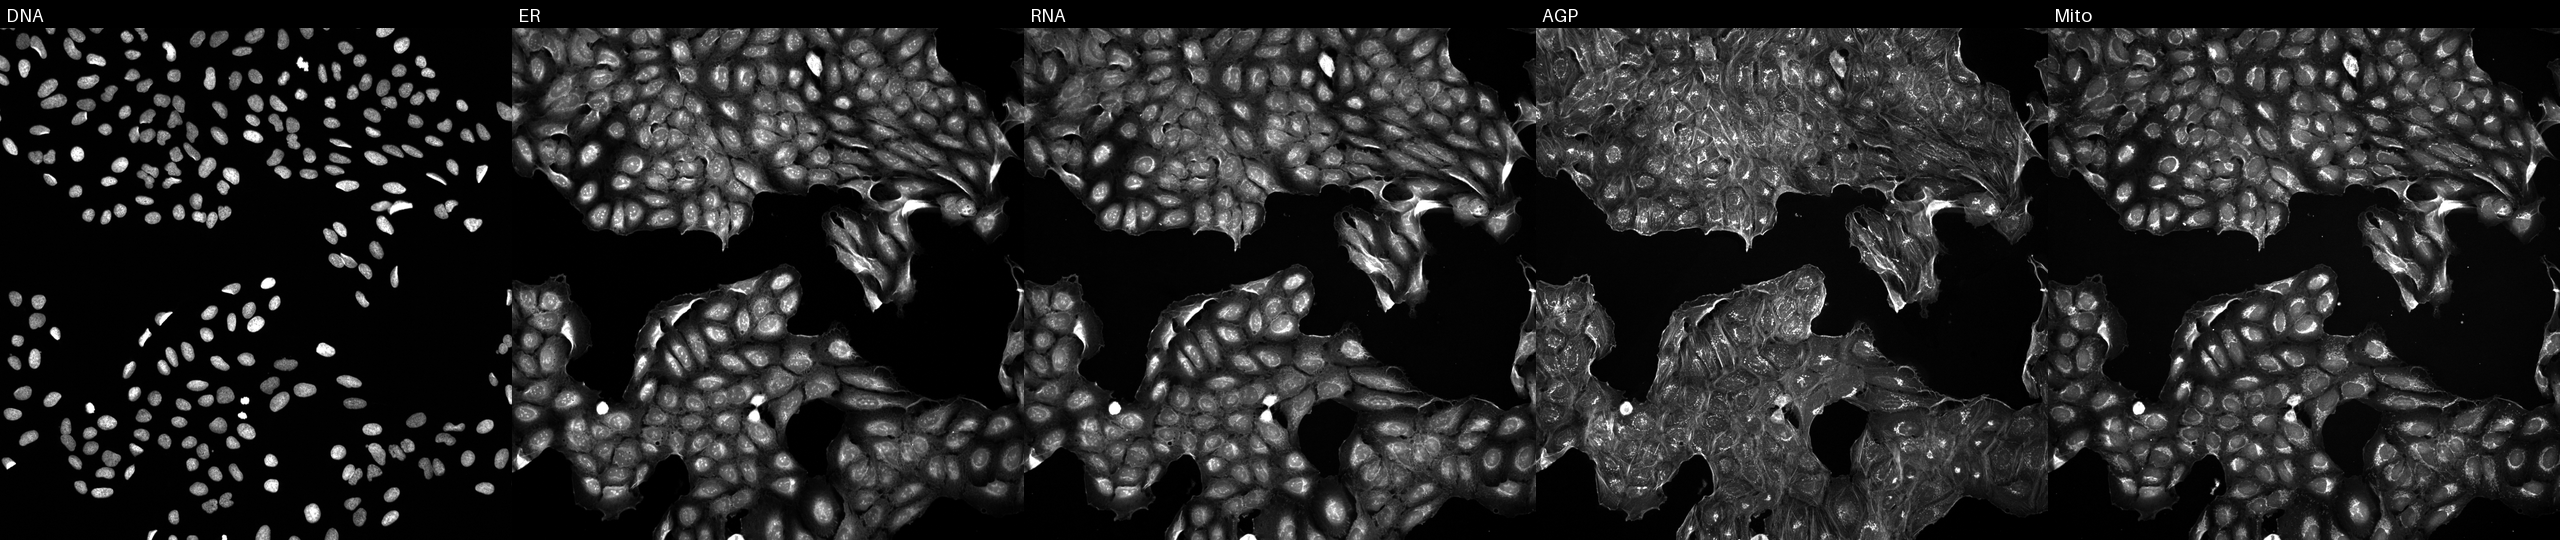
This image strip shows the five Cell Painting channels for a single field of U2OS cells exposed to a small-molecule compound (InChIKey SVZIWBNIDYCWSP-UHFFFAOYSA-N) [SMILES: O=C(NCc1ccccc1Cn1cccn1)C1CCCCC1C(=O)N1CCc2ccccc21]. Panels show, left to right, DNA, ER, RNA, AGP, and Mito.